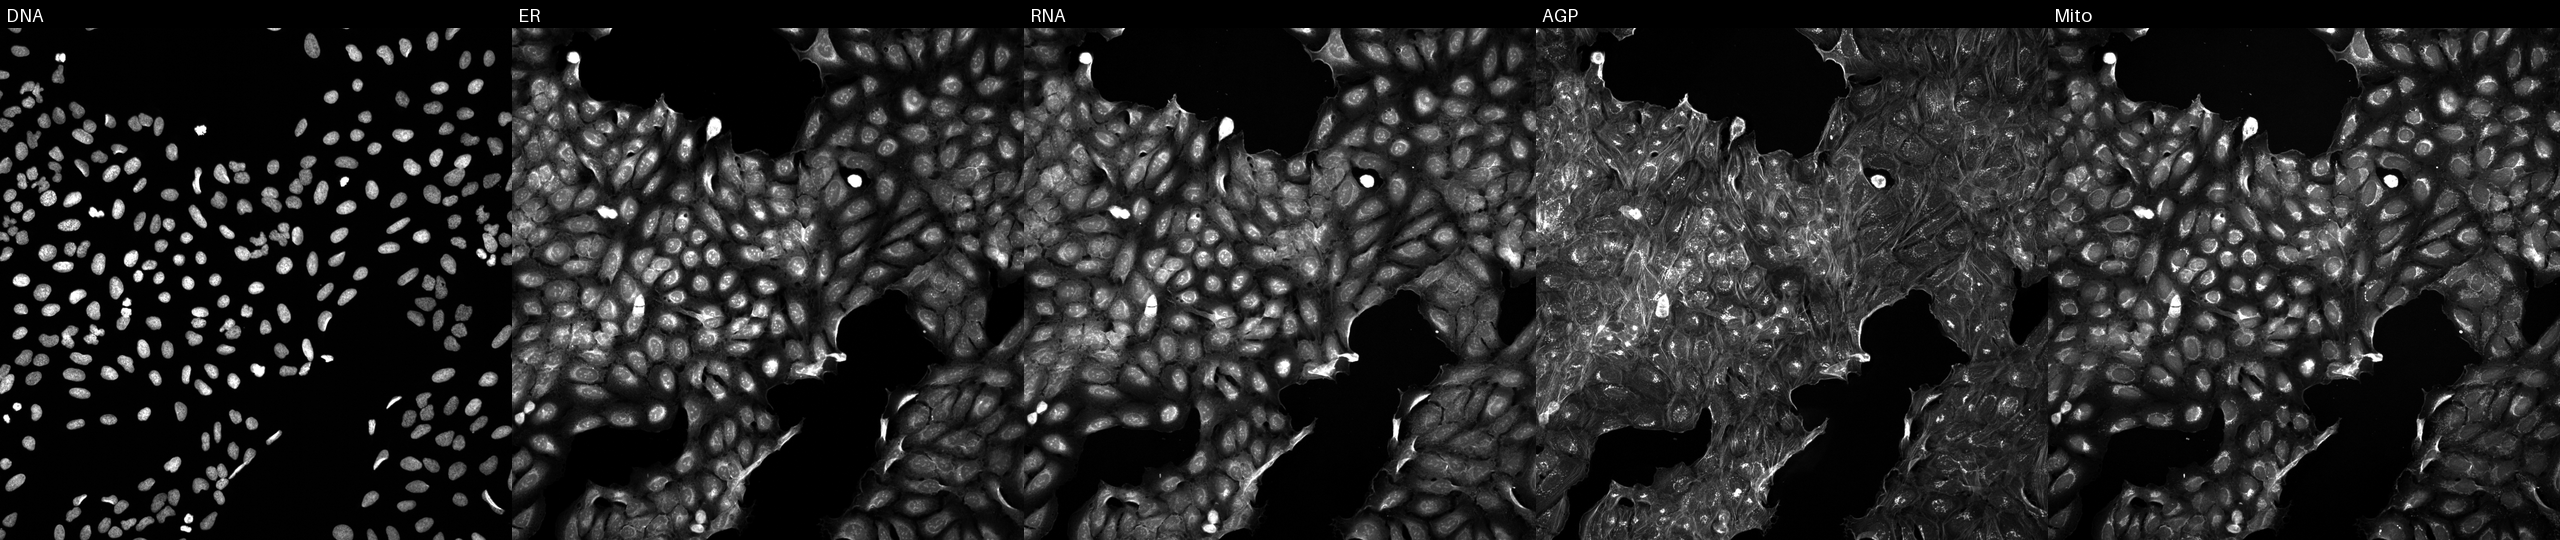
JUMP Cell Painting — COMPOUND plate. U2OS cells treated with a small-molecule compound (JUMP id JCP2022_024775). Channels (left→right): DNA (nuclei); ER (endoplasmic reticulum); RNA (nucleoli and cytoplasmic RNA); AGP (actin cytoskeleton, Golgi, and plasma membrane); Mito (mitochondria).